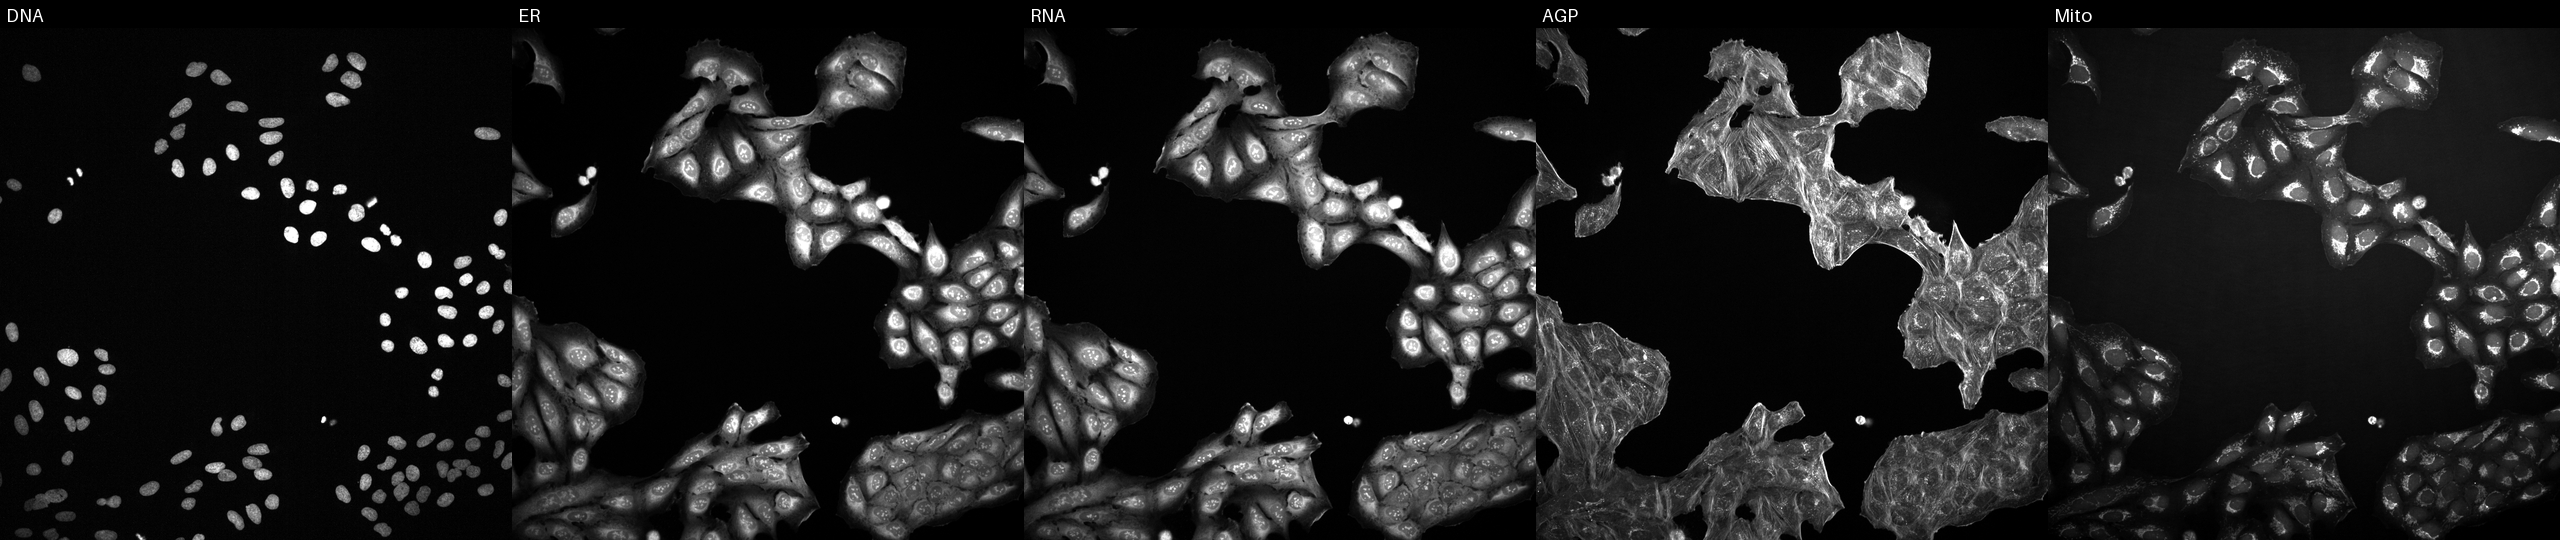
This image strip shows the five Cell Painting channels for a single field of U2OS cells exposed to DMSO alone as a negative control. Channels (left→right): DNA, ER, RNA, AGP, and Mito.